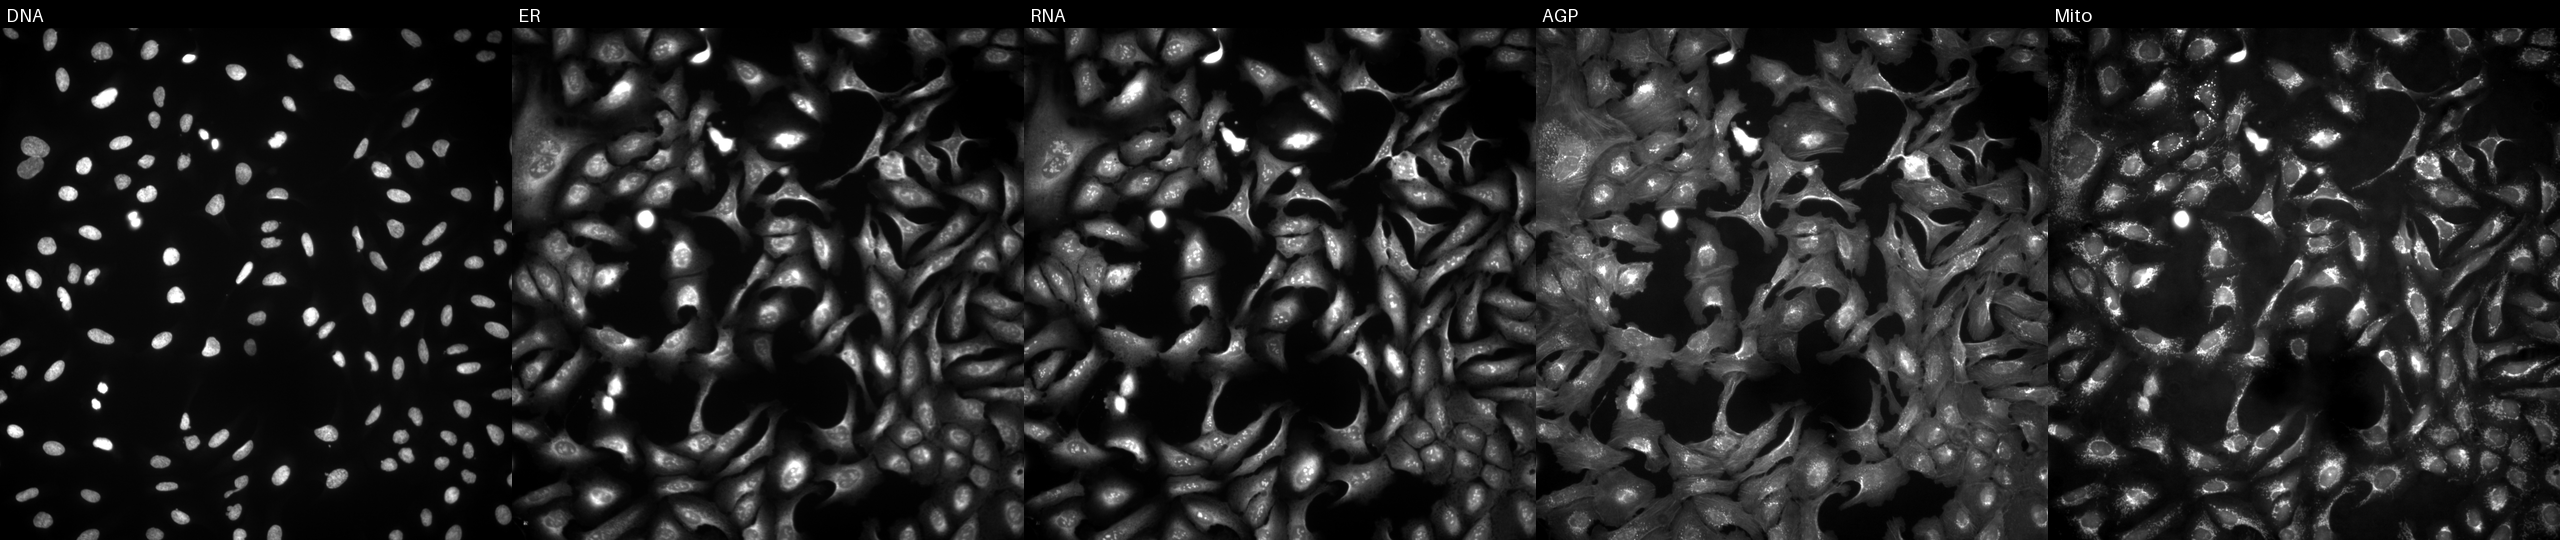
Five-channel Cell Painting image of U2OS cells transduced with an ORF construct for TBRG1. Channels (left→right): DNA, ER, RNA, AGP, and Mito.